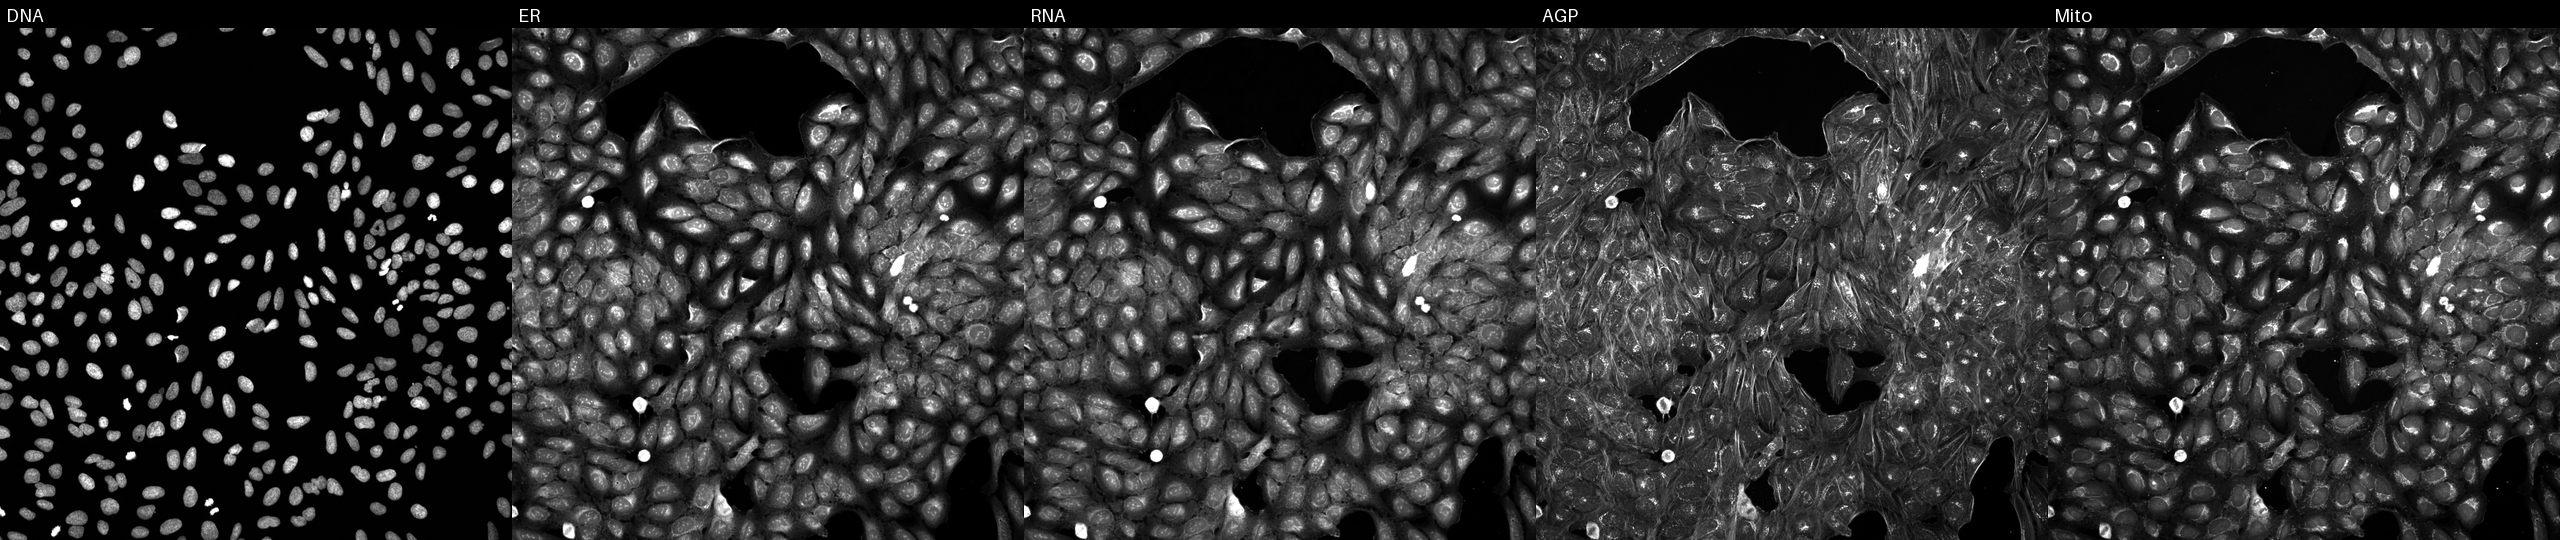
High-content fluorescence microscopy (Cell Painting). Cell line: U2OS. Perturbation: exposed to a small-molecule compound. Panels show, left to right, DNA, ER, RNA, AGP, and Mito.